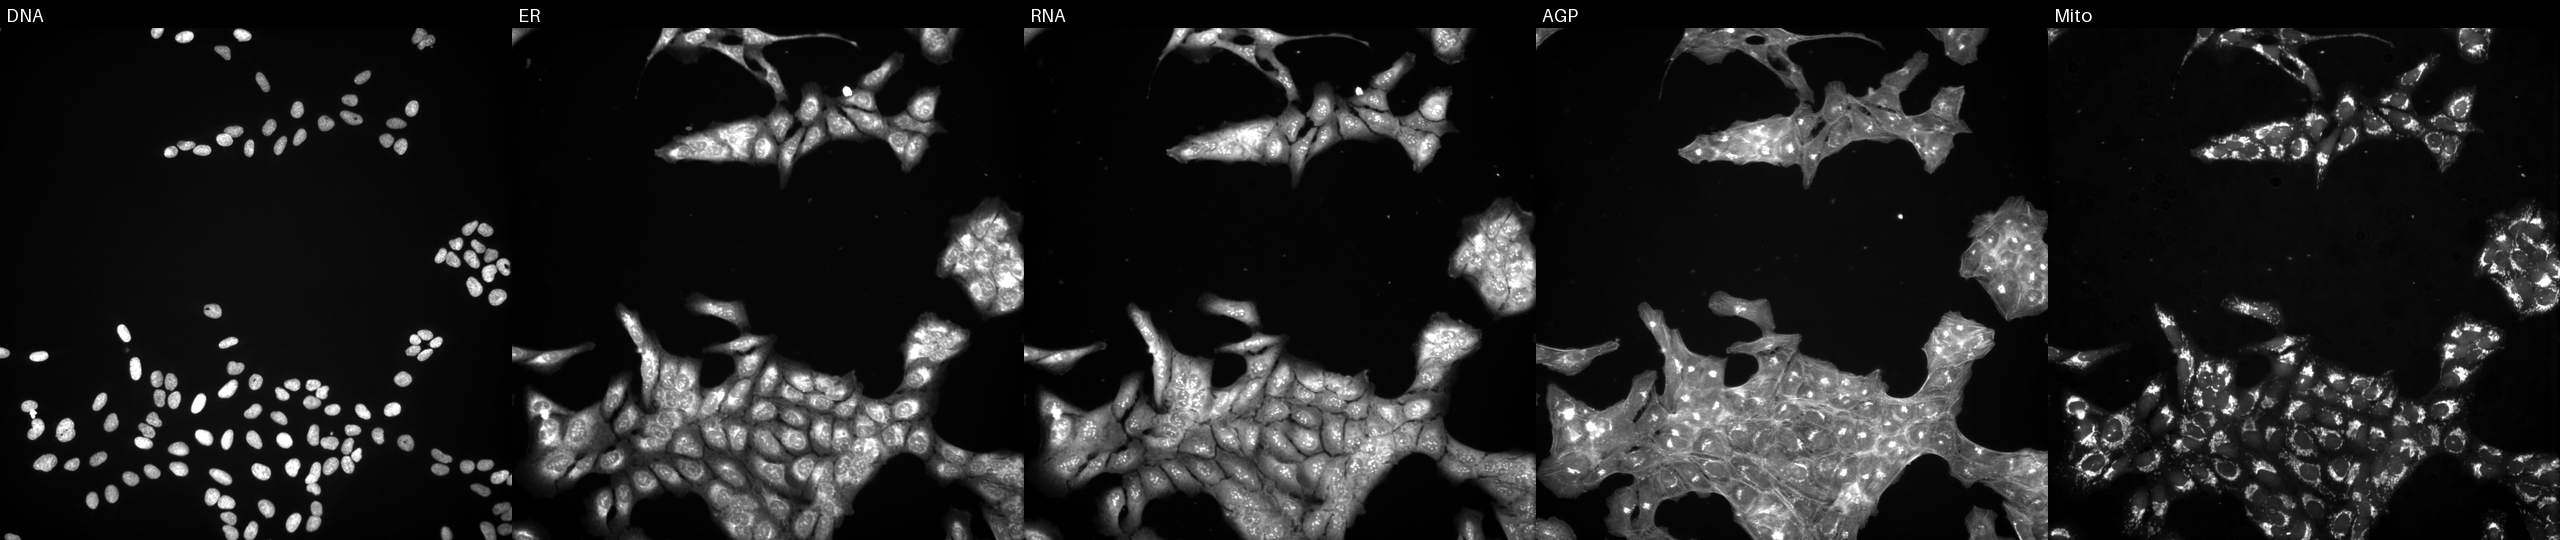
This image strip shows the five Cell Painting channels for a single field of U2OS cells exposed to a small-molecule compound (InChIKey AHLLDRLBEUYTHZ-UHFFFAOYSA-N) [SMILES: COc1ccc(-c2cc(C(F)(F)F)n3nc(C(=O)N4CCCCC4)c(Br)c3n2)cc1] (JUMP id JCP2022_001425). Channels (left→right): DNA, ER, RNA, AGP, and Mito. Source 3, plate BR5867b3, well H13.